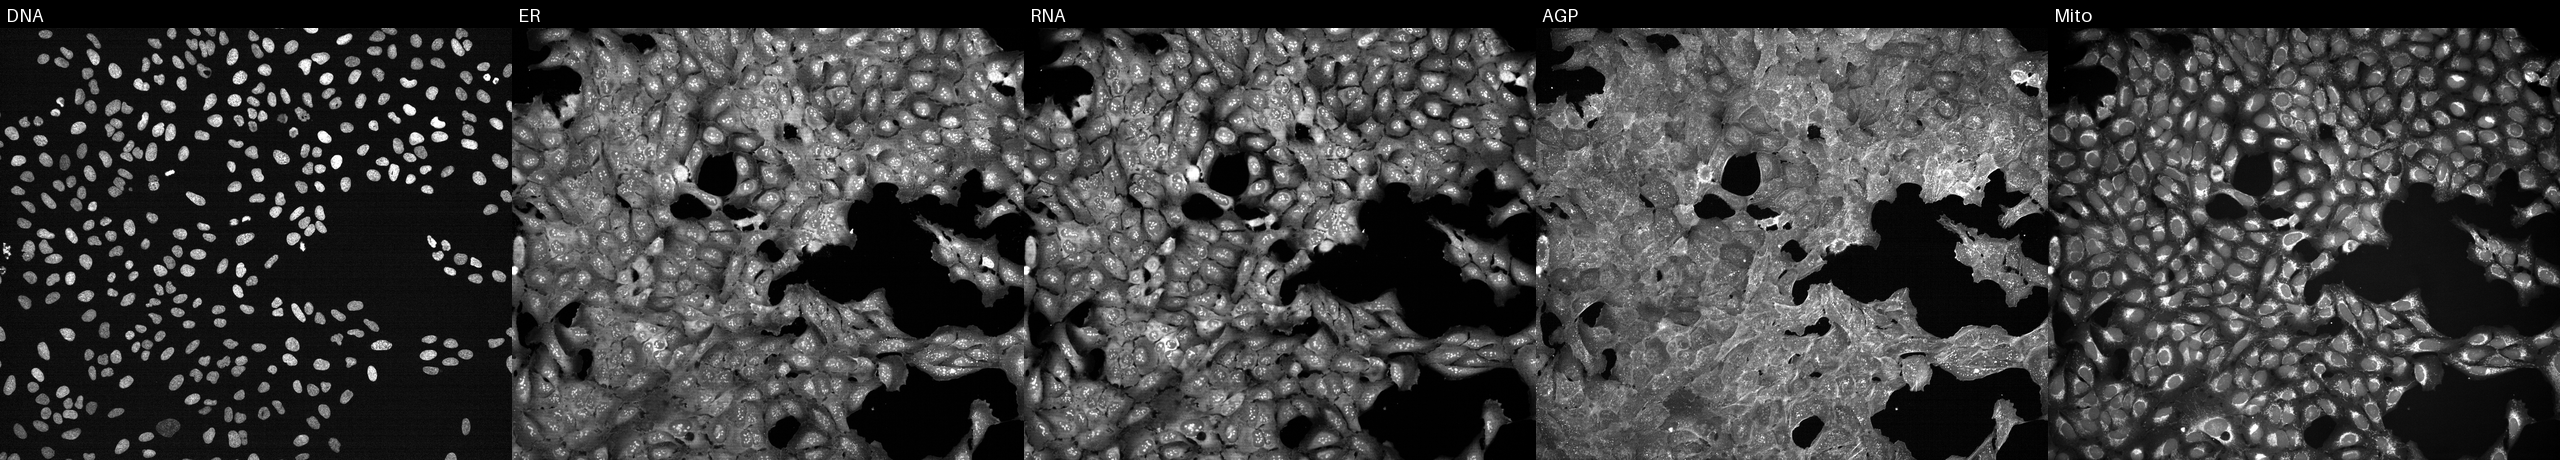
JUMP Cell Painting — TARGET2 plate. U2OS cells perturbed with a small-molecule compound (InChIKey ZRALSGWEFCBTJO-UHFFFAOYSA-N) (JUMP id JCP2022_115134). Panels show, left to right, DNA, ER, RNA, AGP, and Mito. Source 7, plate CP3-SC1-25, well I05.